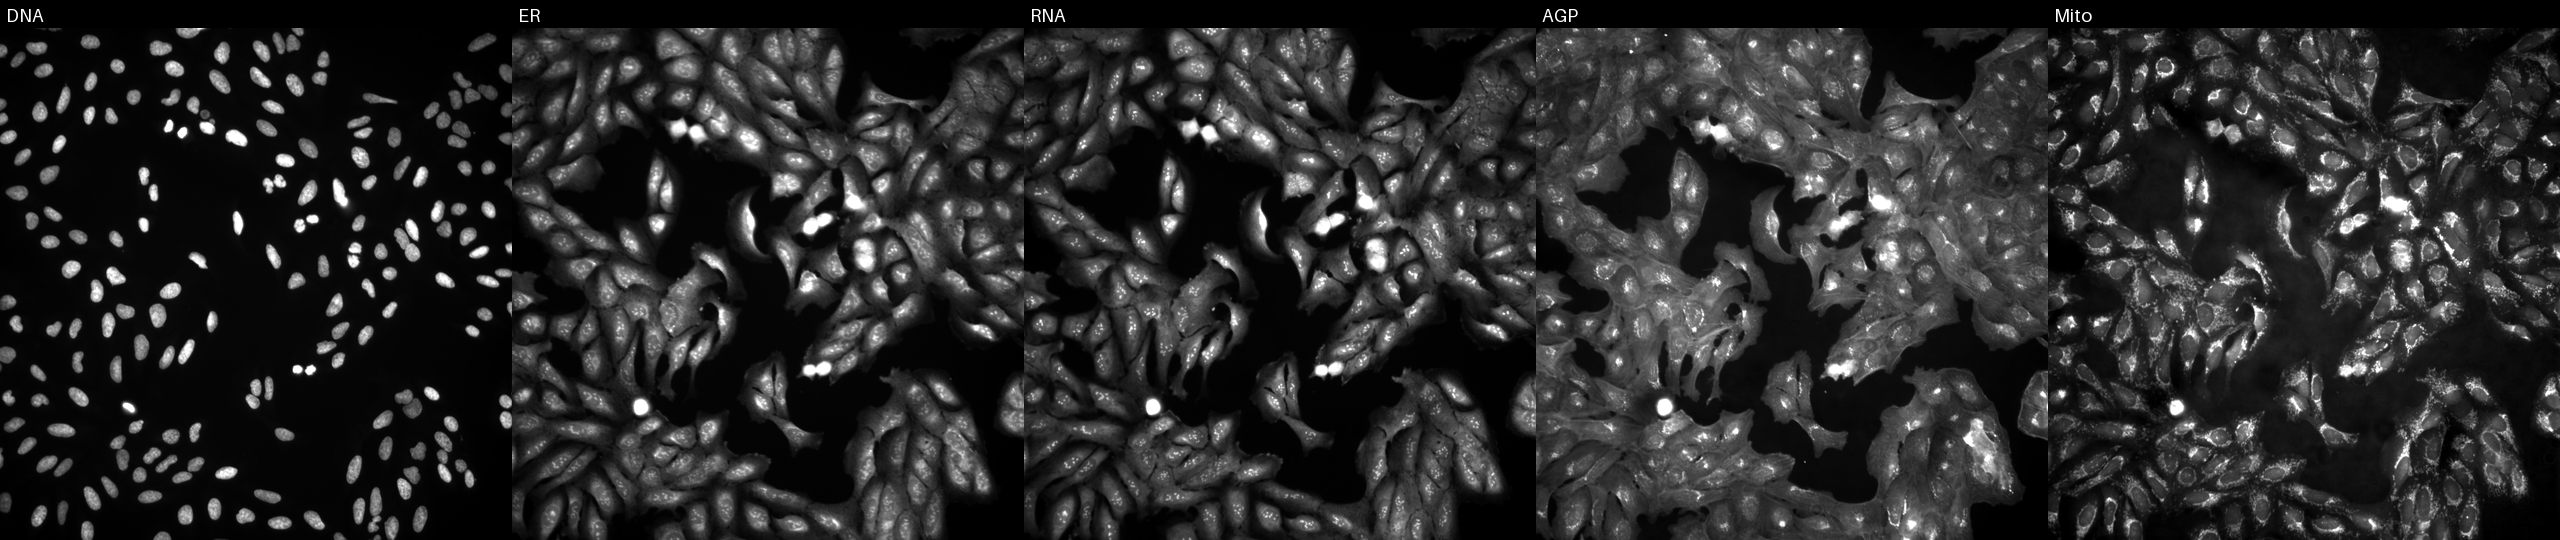
This image strip shows the five Cell Painting channels for a single field of U2OS cells untreated (empty-well control) (JUMP id JCP2022_999999). Channels (left→right): DNA (nuclei); ER (endoplasmic reticulum); RNA (nucleoli and cytoplasmic RNA); AGP (actin cytoskeleton, Golgi, and plasma membrane); Mito (mitochondria). Source 4, plate BR00123946, well C13.